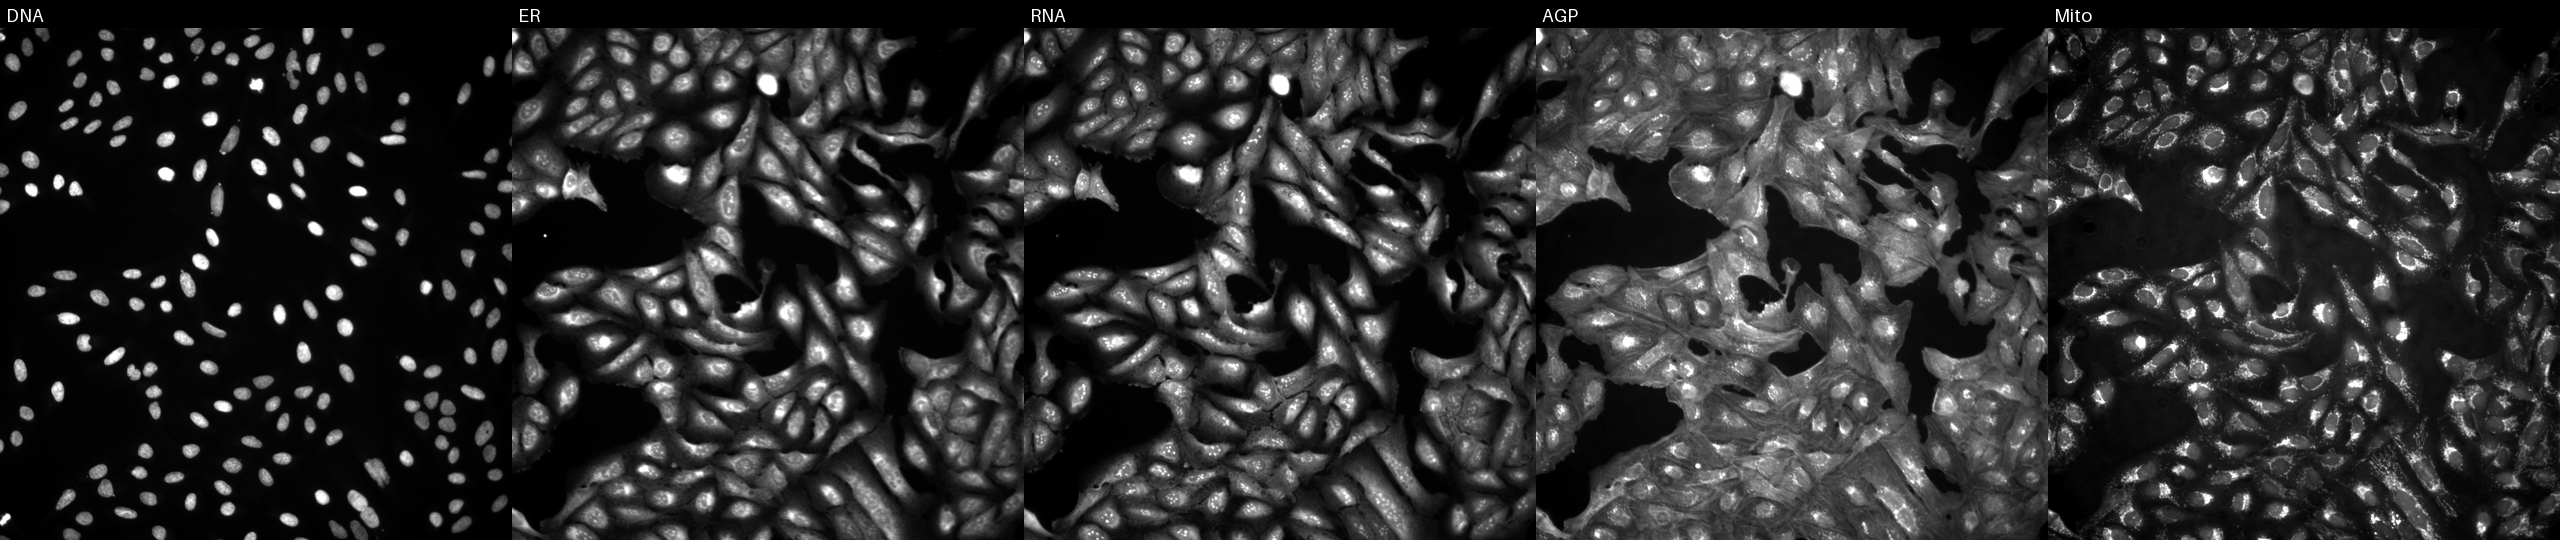
High-content fluorescence microscopy (Cell Painting). Cell line: U2OS. Perturbation: in an empty control well (no perturbation) (JUMP id JCP2022_999999). From left to right: DNA, ER, RNA, AGP, and Mito.